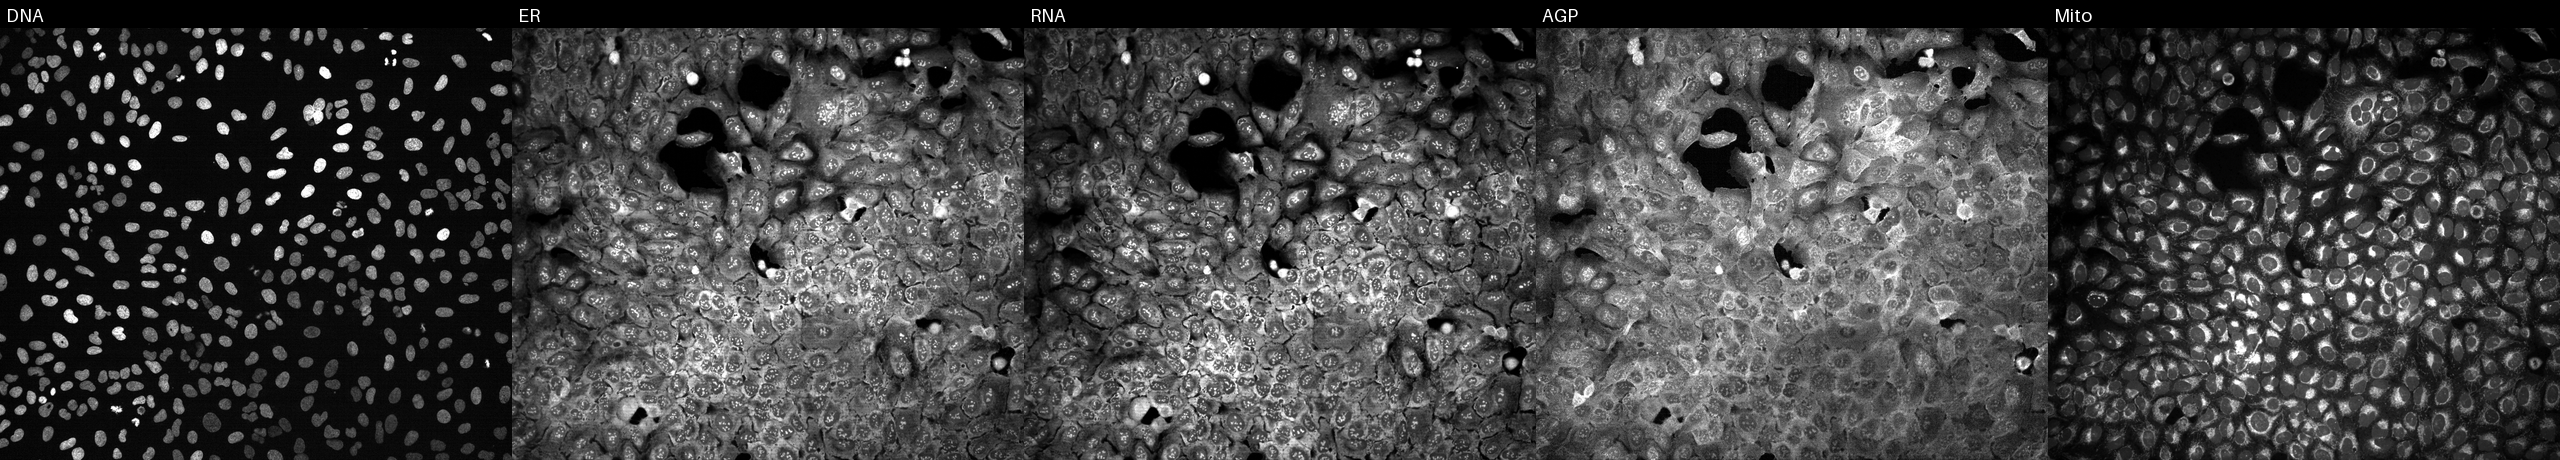
This image strip shows the five Cell Painting channels for a single field of U2OS cells CRISPR-edited to disrupt TMLHE. From left to right: DNA (nuclei); ER (endoplasmic reticulum); RNA (nucleoli and cytoplasmic RNA); AGP (actin cytoskeleton, Golgi, and plasma membrane); Mito (mitochondria).